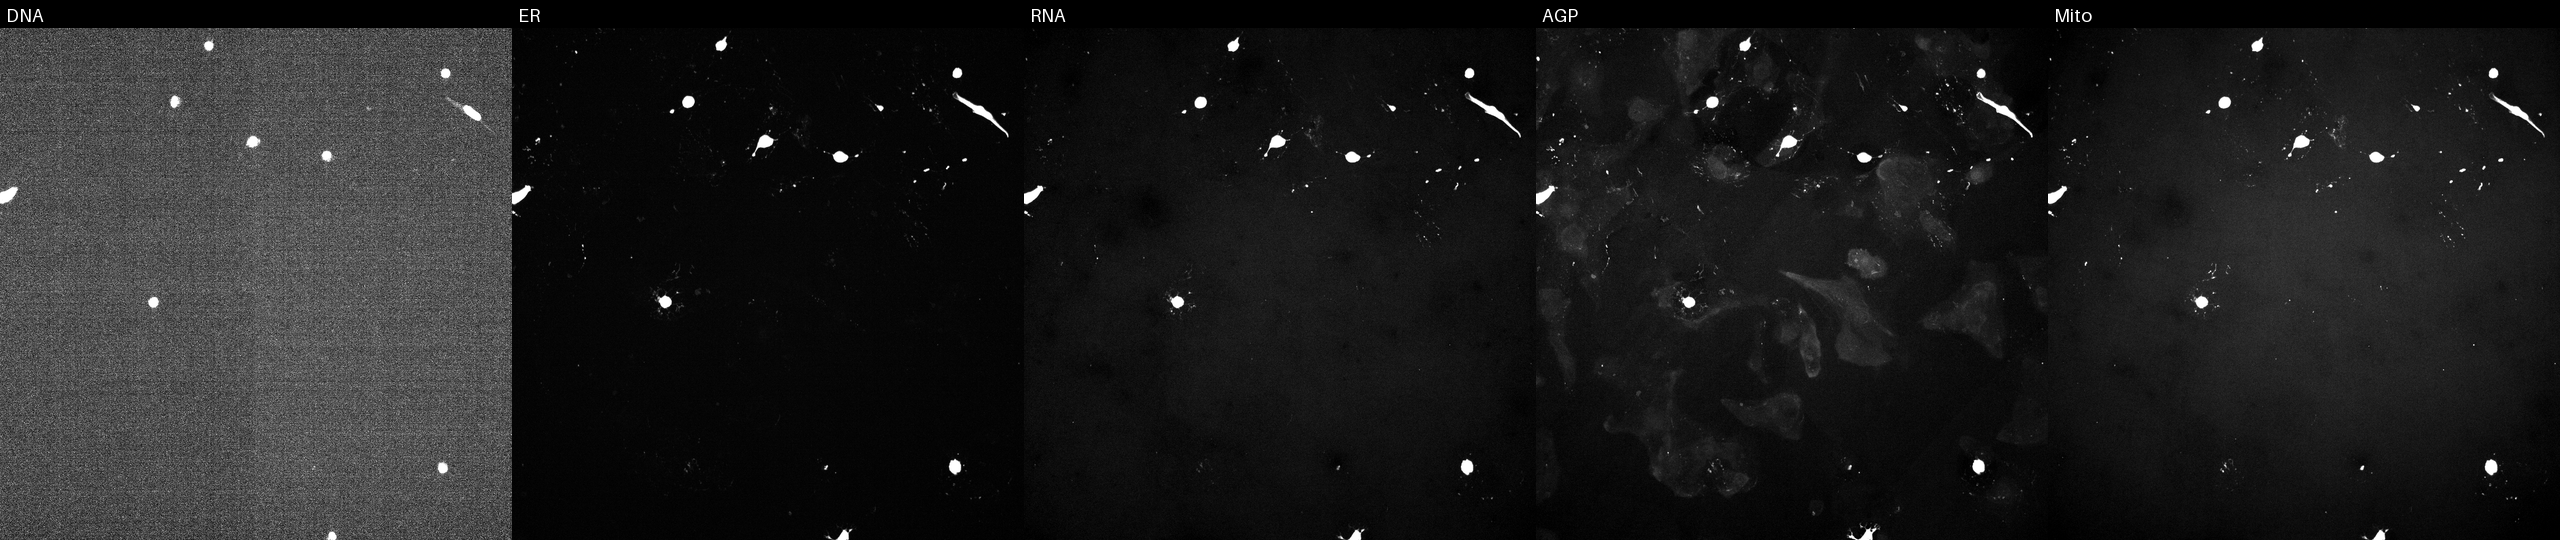
U2OS cells, Cell Painting assay, treated with a small-molecule compound (InChIKey XUZQTIZWMHMWOC-UHFFFAOYSA-N). Channels (left→right): Hoechst 33342, concanavalin A, SYTO 14, phalloidin and WGA, MitoTracker. Each panel is percentile-stretched 16-bit fluorescence.